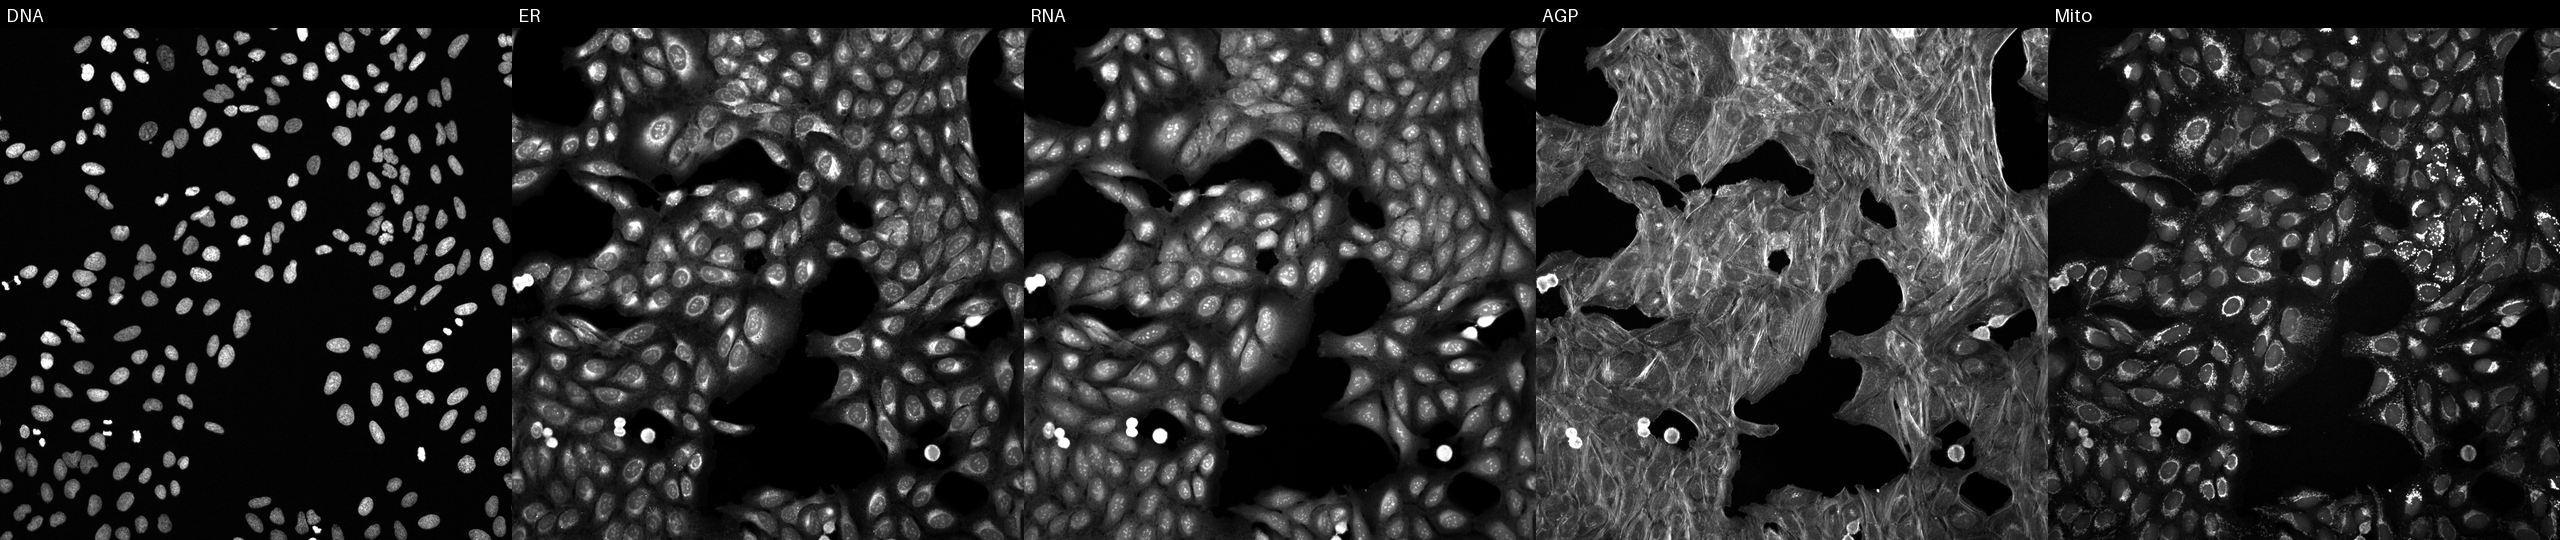
High-content fluorescence microscopy (Cell Painting). Cell line: U2OS. Perturbation: exposed to DMSO alone as a negative control (JUMP id JCP2022_033924). The five panels, left to right, show DNA (nuclei); ER (endoplasmic reticulum); RNA (nucleoli and cytoplasmic RNA); AGP (actin cytoskeleton, Golgi, and plasma membrane); Mito (mitochondria). Source 6, plate 110000293081, well D09.